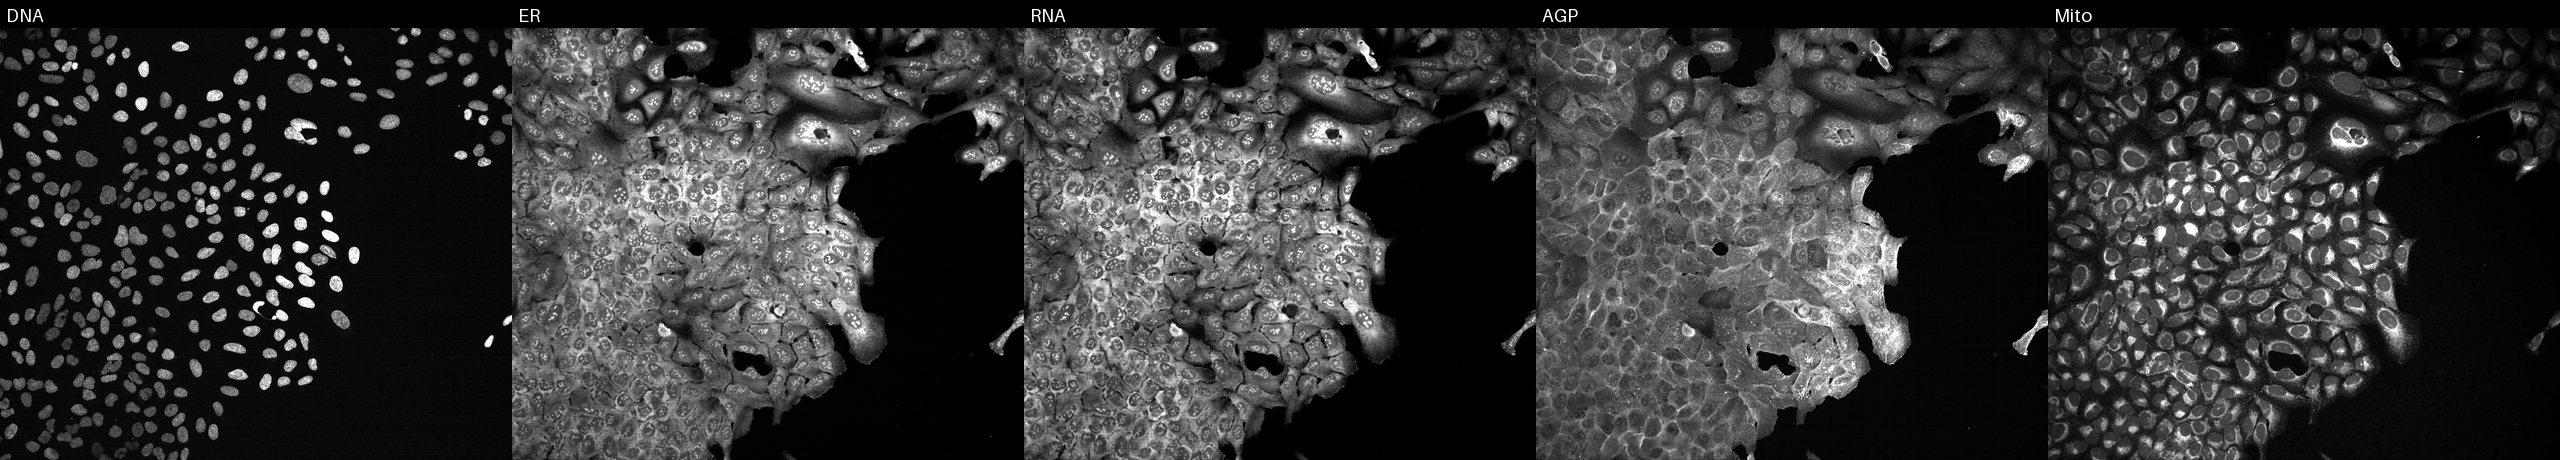
The five panels, left to right, show DNA, ER, RNA, AGP, and Mito. U2OS osteosarcoma cells CRISPR-edited to disrupt LYPLA2 (JUMP id JCP2022_803934). Cell Painting assay, JUMP-CP dataset.